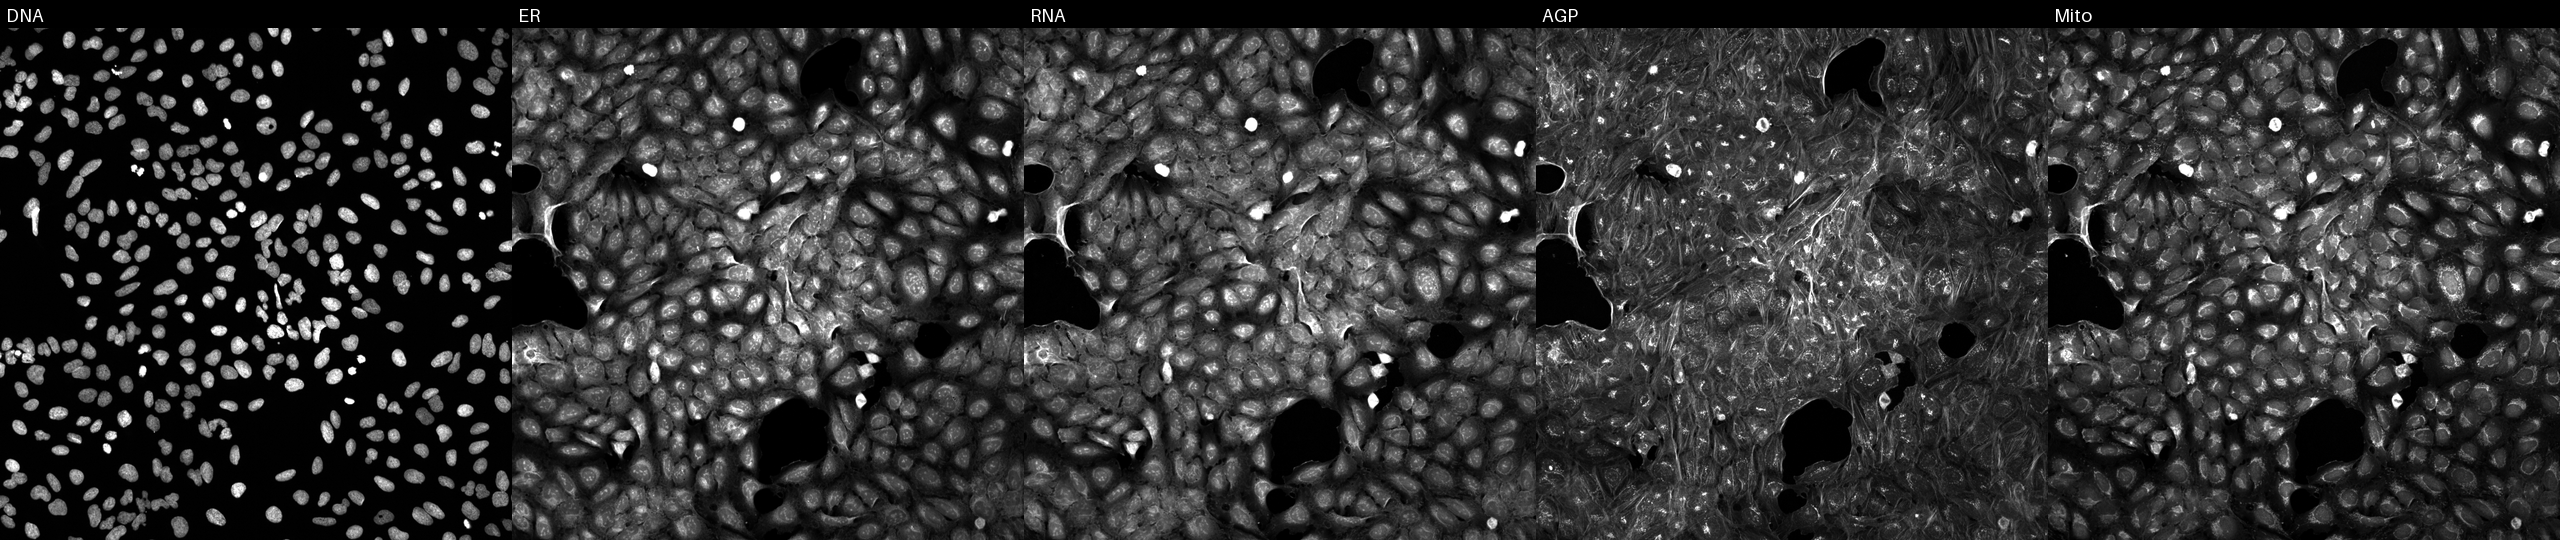
From left to right: DNA, ER, RNA, AGP, and Mito. U2OS osteosarcoma cells perturbed with a small-molecule compound (JUMP id JCP2022_094710). Cell Painting assay, JUMP-CP dataset.